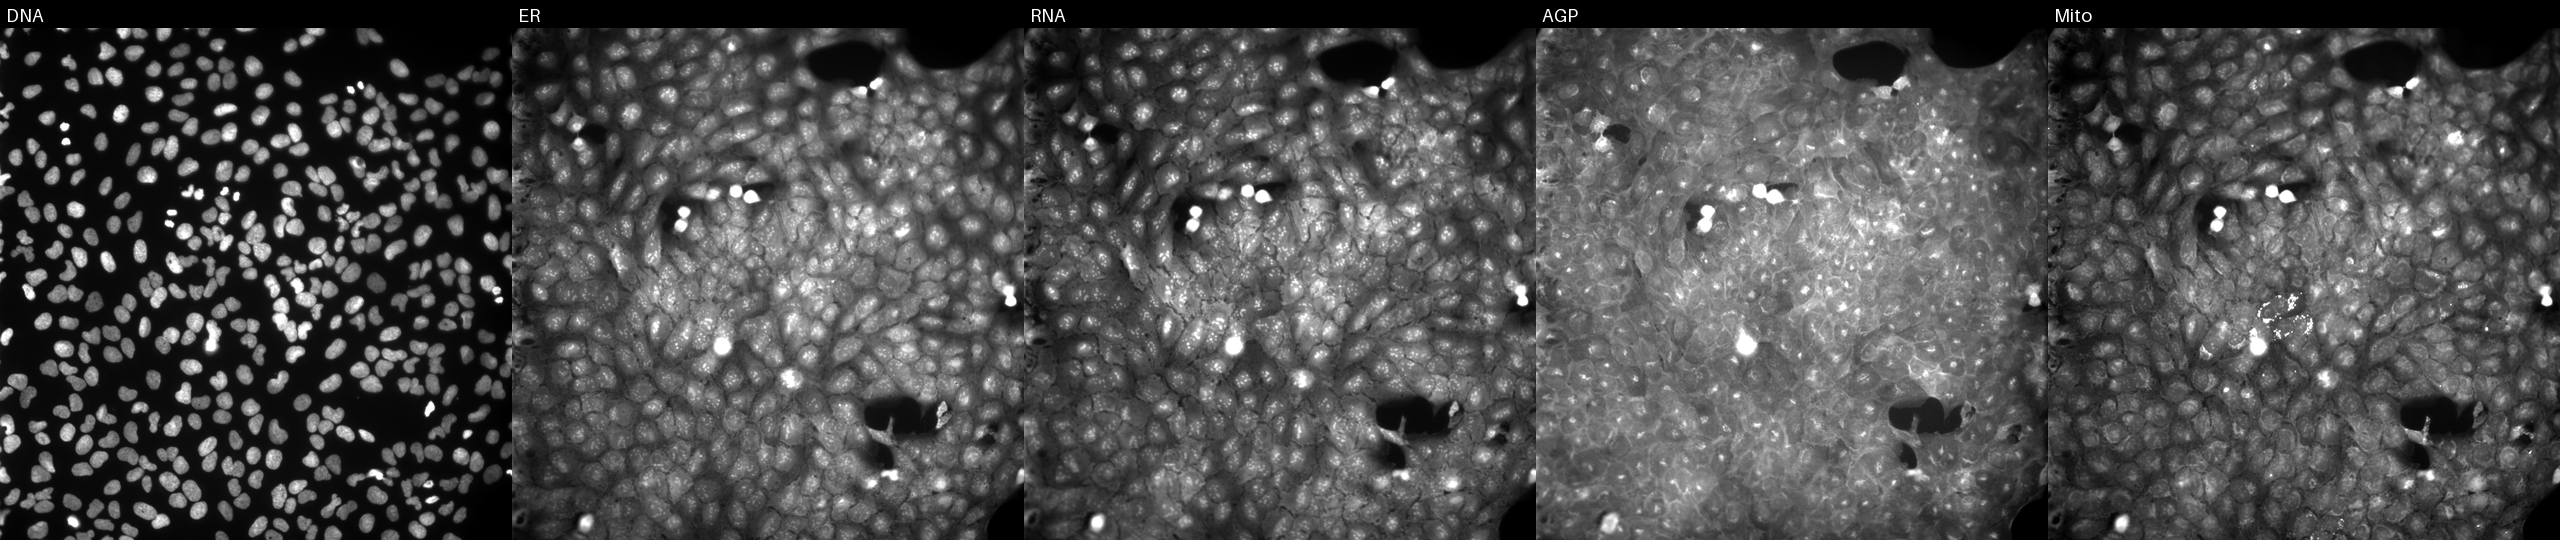
JUMP Cell Painting — COMPOUND plate. U2OS cells exposed to a small-molecule compound (InChIKey GGYXHRCVINNPKC-UHFFFAOYSA-N) (JUMP id JCP2022_025394). The five panels, left to right, show DNA (nuclei); ER (endoplasmic reticulum); RNA (nucleoli and cytoplasmic RNA); AGP (actin cytoskeleton, Golgi, and plasma membrane); Mito (mitochondria).